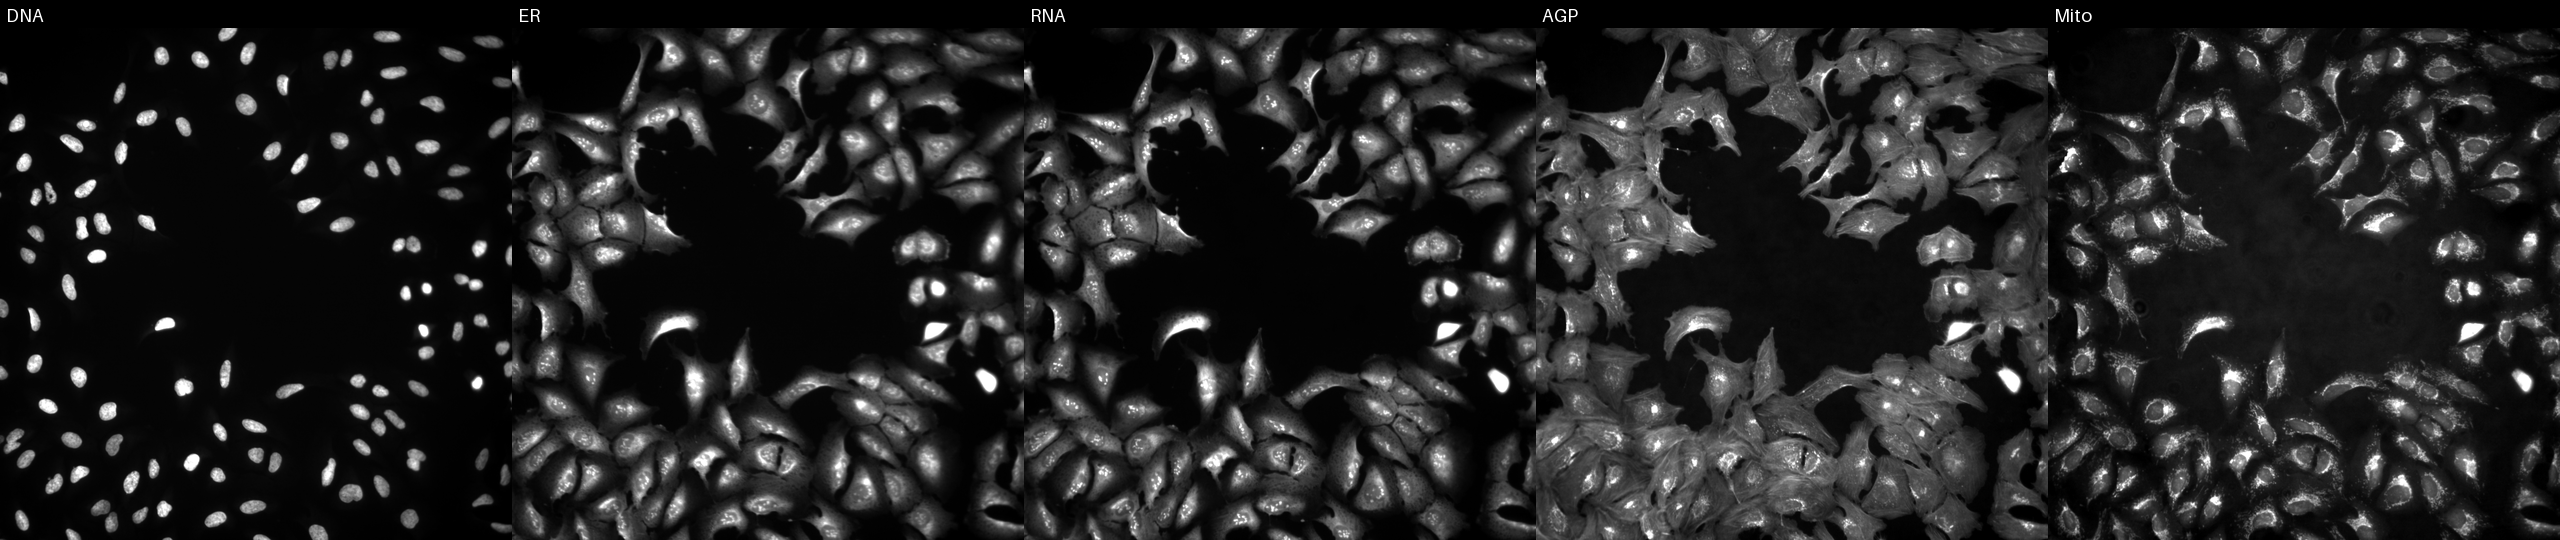
U2OS cells, Cell Painting assay, transduced with an ORF construct for LSM7. The five panels, left to right, show DNA, ER, RNA, AGP, and Mito. Each panel is percentile-stretched 16-bit fluorescence.